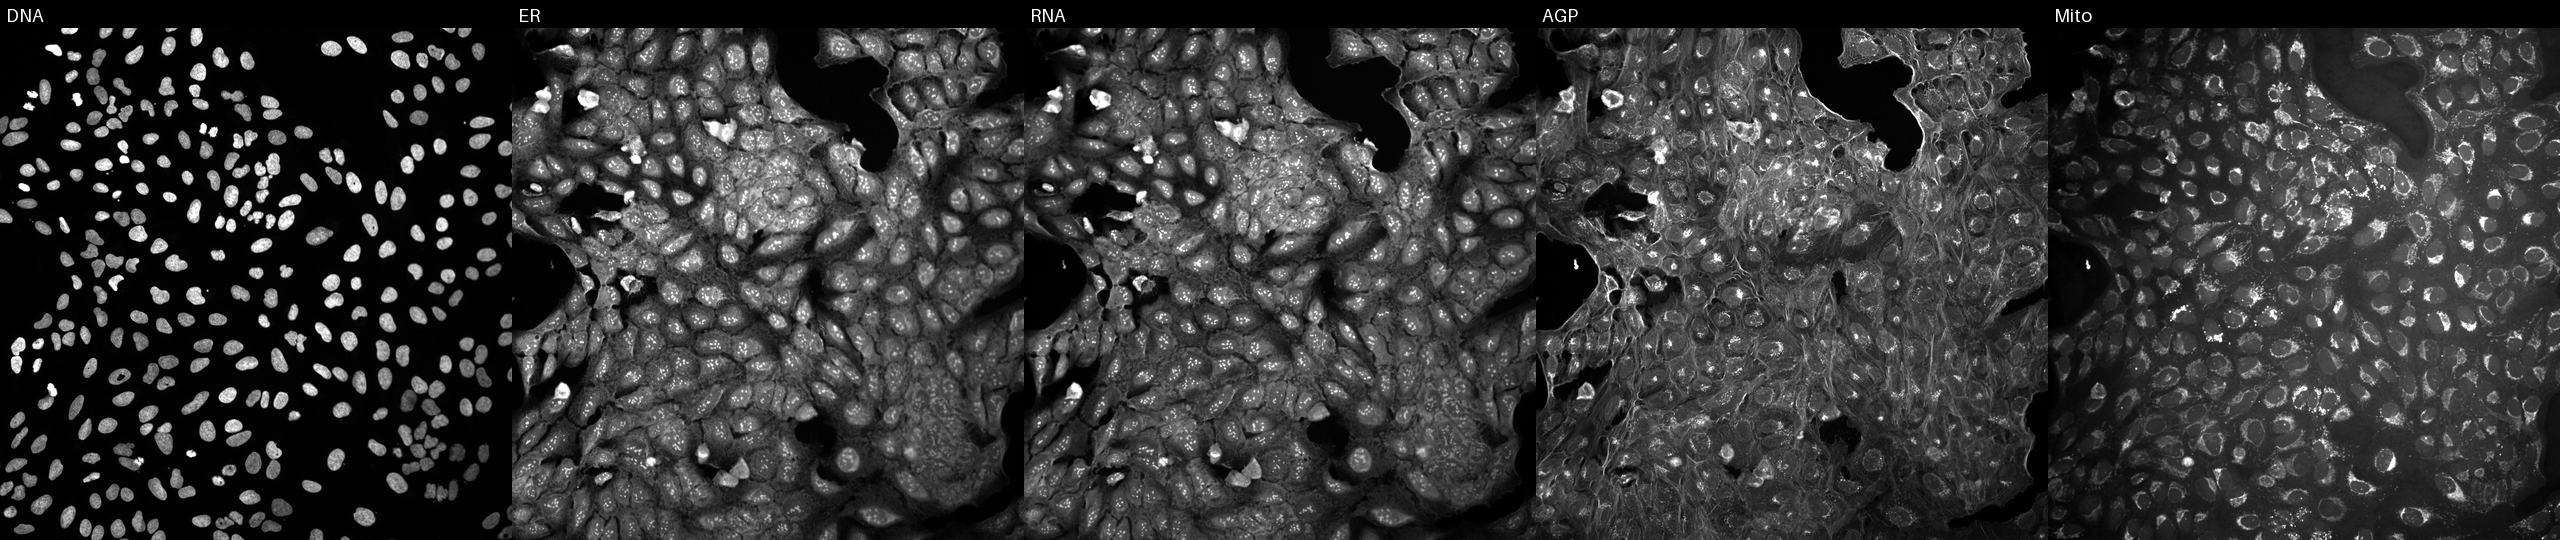
JUMP Cell Painting — COMPOUND plate. U2OS cells untreated (empty-well control) (JUMP id JCP2022_999999). Panels show, left to right, DNA, ER, RNA, AGP, and Mito.